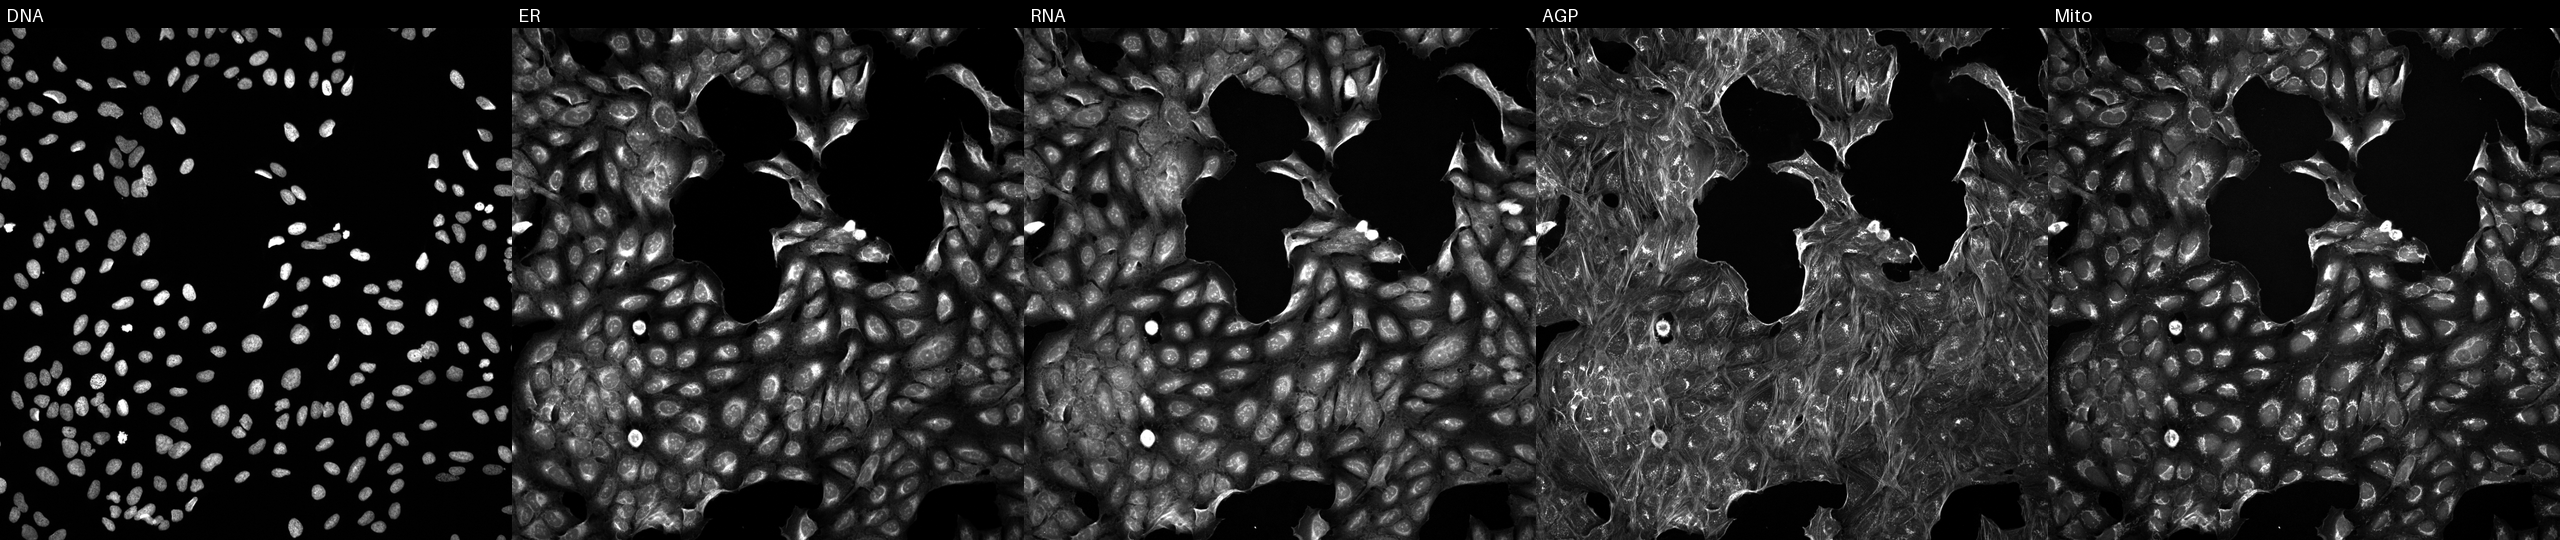
The five panels, left to right, show Hoechst 33342, concanavalin A, SYTO 14, phalloidin and WGA, MitoTracker. U2OS osteosarcoma cells perturbed with a small-molecule compound (InChIKey CMYHZFCJPORPHY-UHFFFAOYSA-N) [SMILES: CSc1nc(=N)cc(Oc2ccc(-c3nc(=Nc4cccc(C(F)(F)F)c4)[nH][nH]3)cc2)[nH]1] (JUMP id JCP2022_012198). Cell Painting assay, JUMP-CP dataset. Source 5, plate ACPJUM012, well I16.